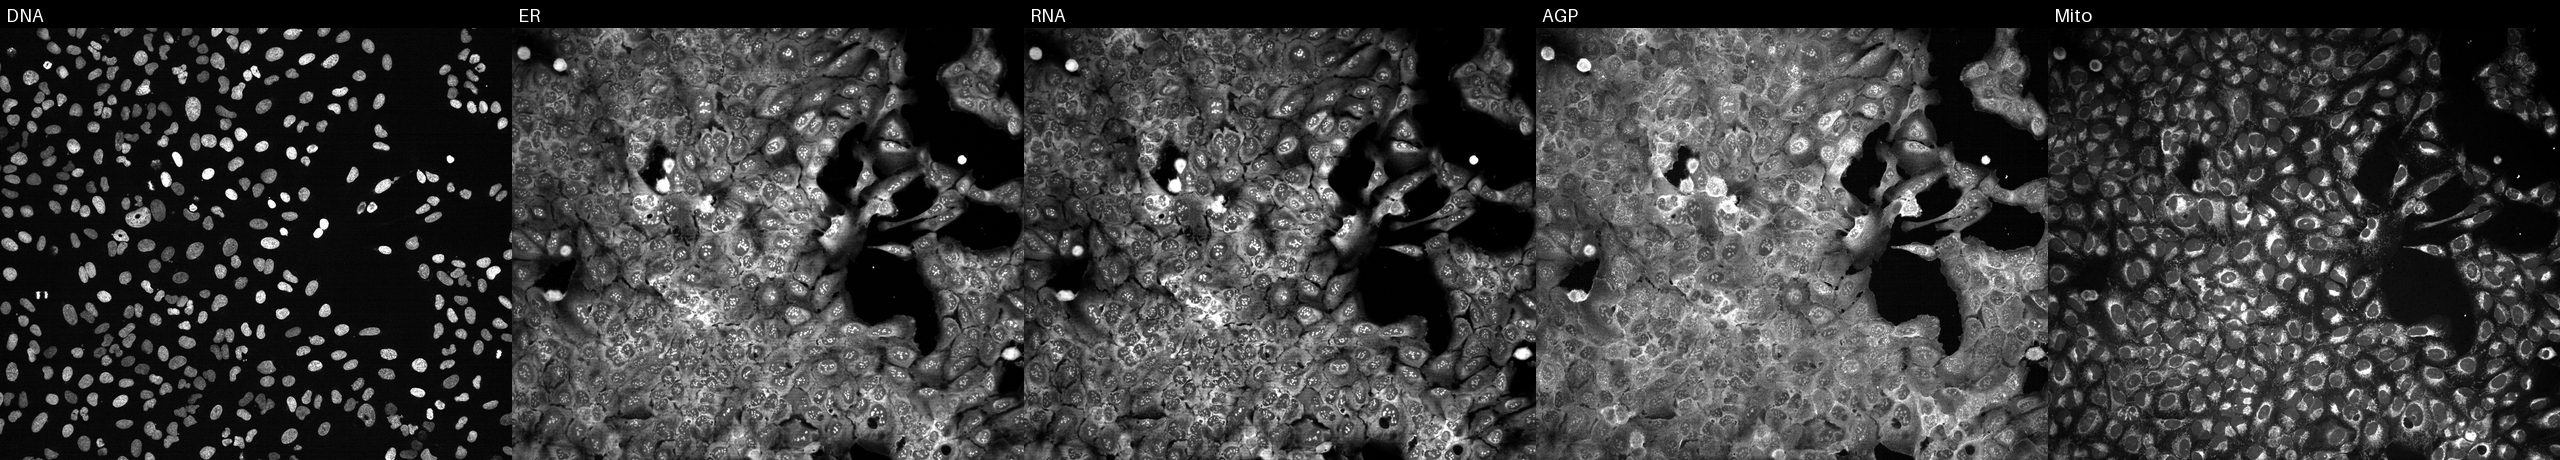
This image strip shows the five Cell Painting channels for a single field of U2OS cells CRISPR-edited to disrupt GCLC (JUMP id JCP2022_802642). Panels show, left to right, DNA, ER, RNA, AGP, and Mito. Source 13, plate CP-CC9-R3-01, well L11.